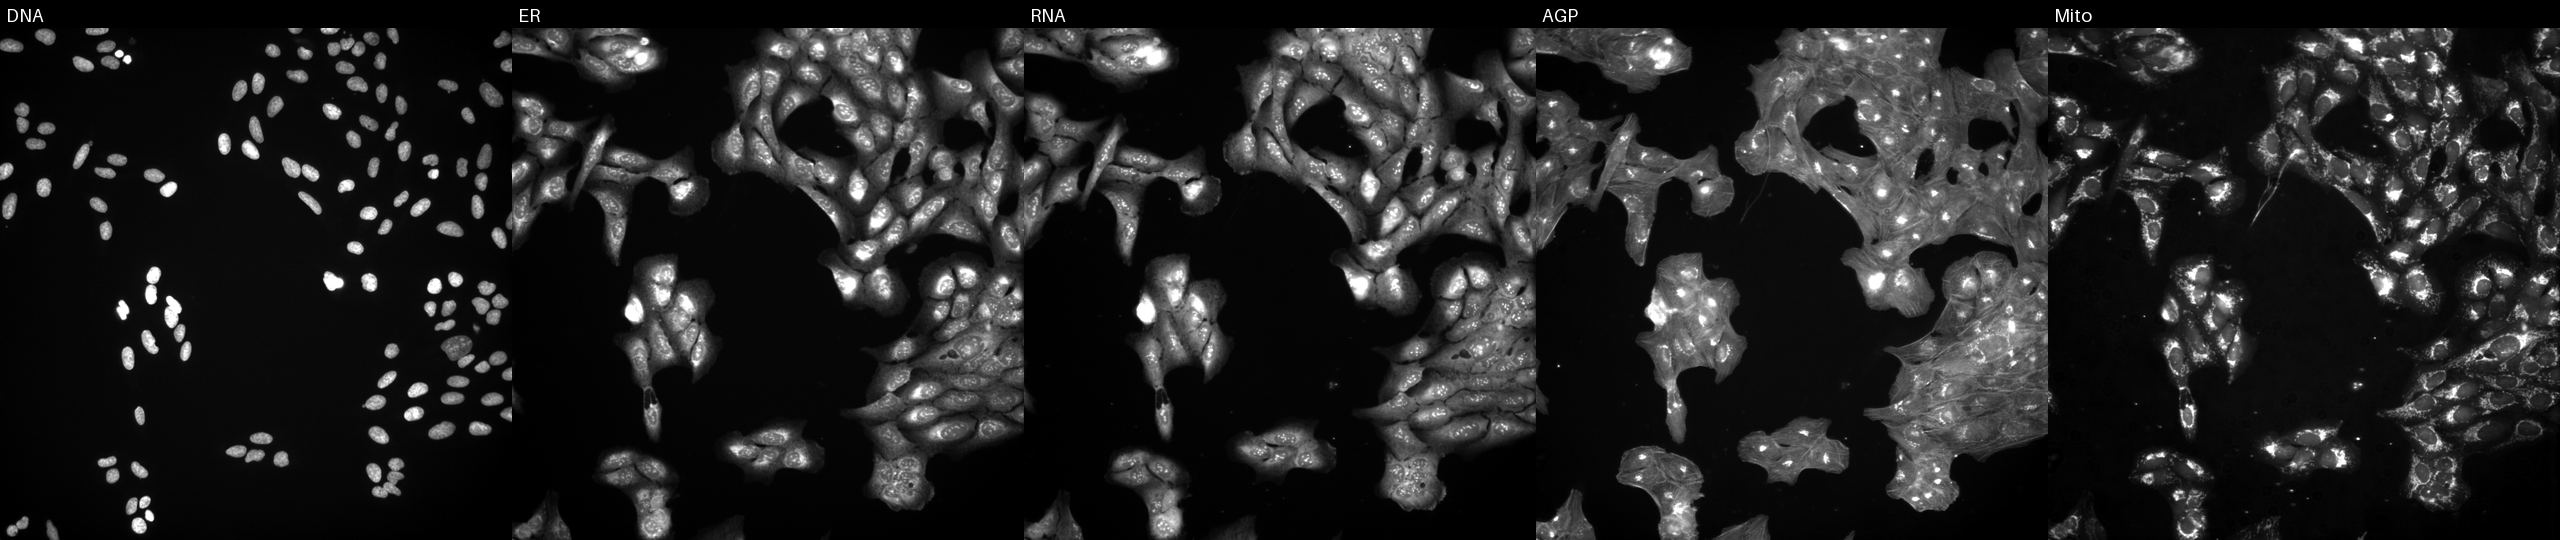
Five-channel Cell Painting image of U2OS cells treated with a small-molecule compound (InChIKey RYEFFICCPKWYML-UHFFFAOYSA-N). From left to right: DNA (nuclei); ER (endoplasmic reticulum); RNA (nucleoli and cytoplasmic RNA); AGP (actin cytoskeleton, Golgi, and plasma membrane); Mito (mitochondria).